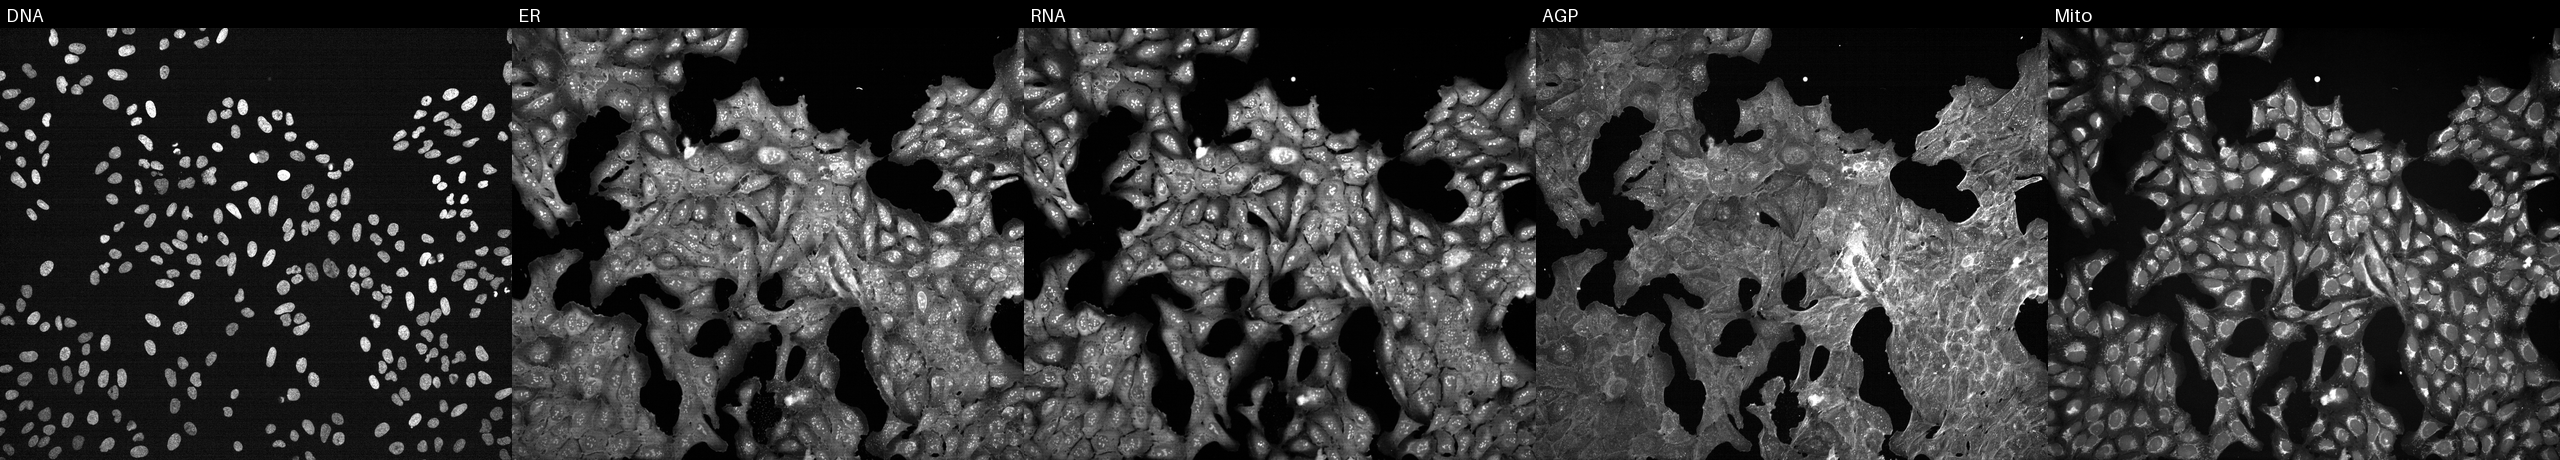
This image strip shows the five Cell Painting channels for a single field of U2OS cells exposed to a small-molecule compound (InChIKey UPWGQKDVAURUGE-UHFFFAOYSA-N). Channels (left→right): Hoechst 33342, concanavalin A, SYTO 14, phalloidin and WGA, MitoTracker. Source 7, plate CP3-SC1-25, well P14.